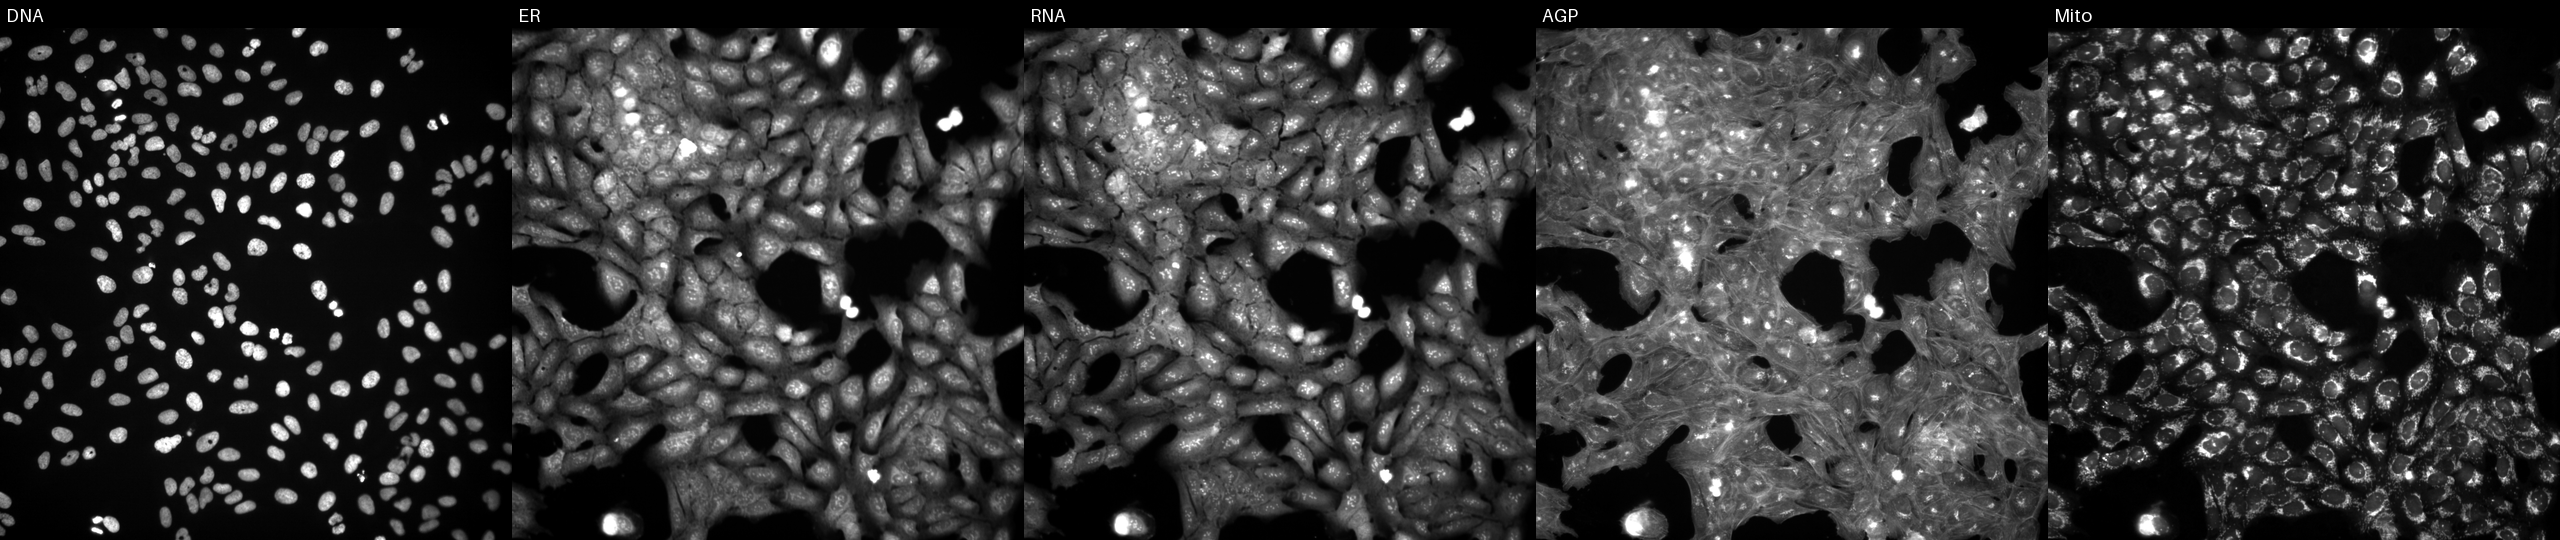
JUMP Cell Painting — TARGET2 plate. U2OS cells exposed to a small-molecule compound (InChIKey PMATZTZNYRCHOR-UHFFFAOYSA-N) (JUMP id JCP2022_069491). Channels (left→right): DNA (nuclei); ER (endoplasmic reticulum); RNA (nucleoli and cytoplasmic RNA); AGP (actin cytoskeleton, Golgi, and plasma membrane); Mito (mitochondria). Source 3, plate JCPQC051, well L04.